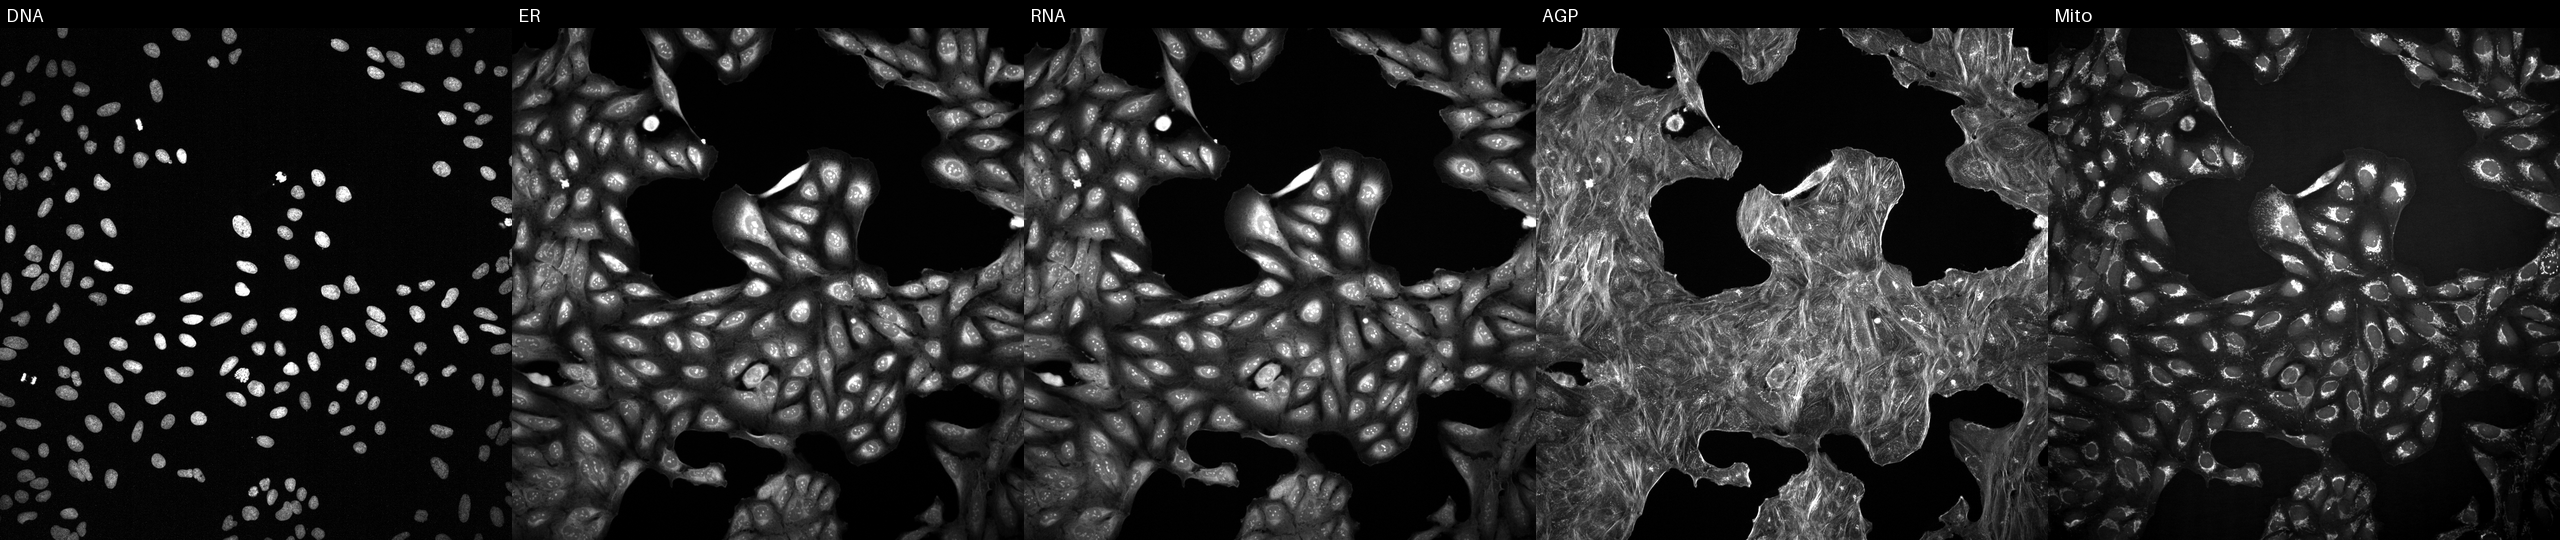
High-content fluorescence microscopy (Cell Painting). Cell line: U2OS. Perturbation: perturbed with a small-molecule compound (JUMP id JCP2022_043332). Channels (left→right): Hoechst 33342, concanavalin A, SYTO 14, phalloidin and WGA, MitoTracker.